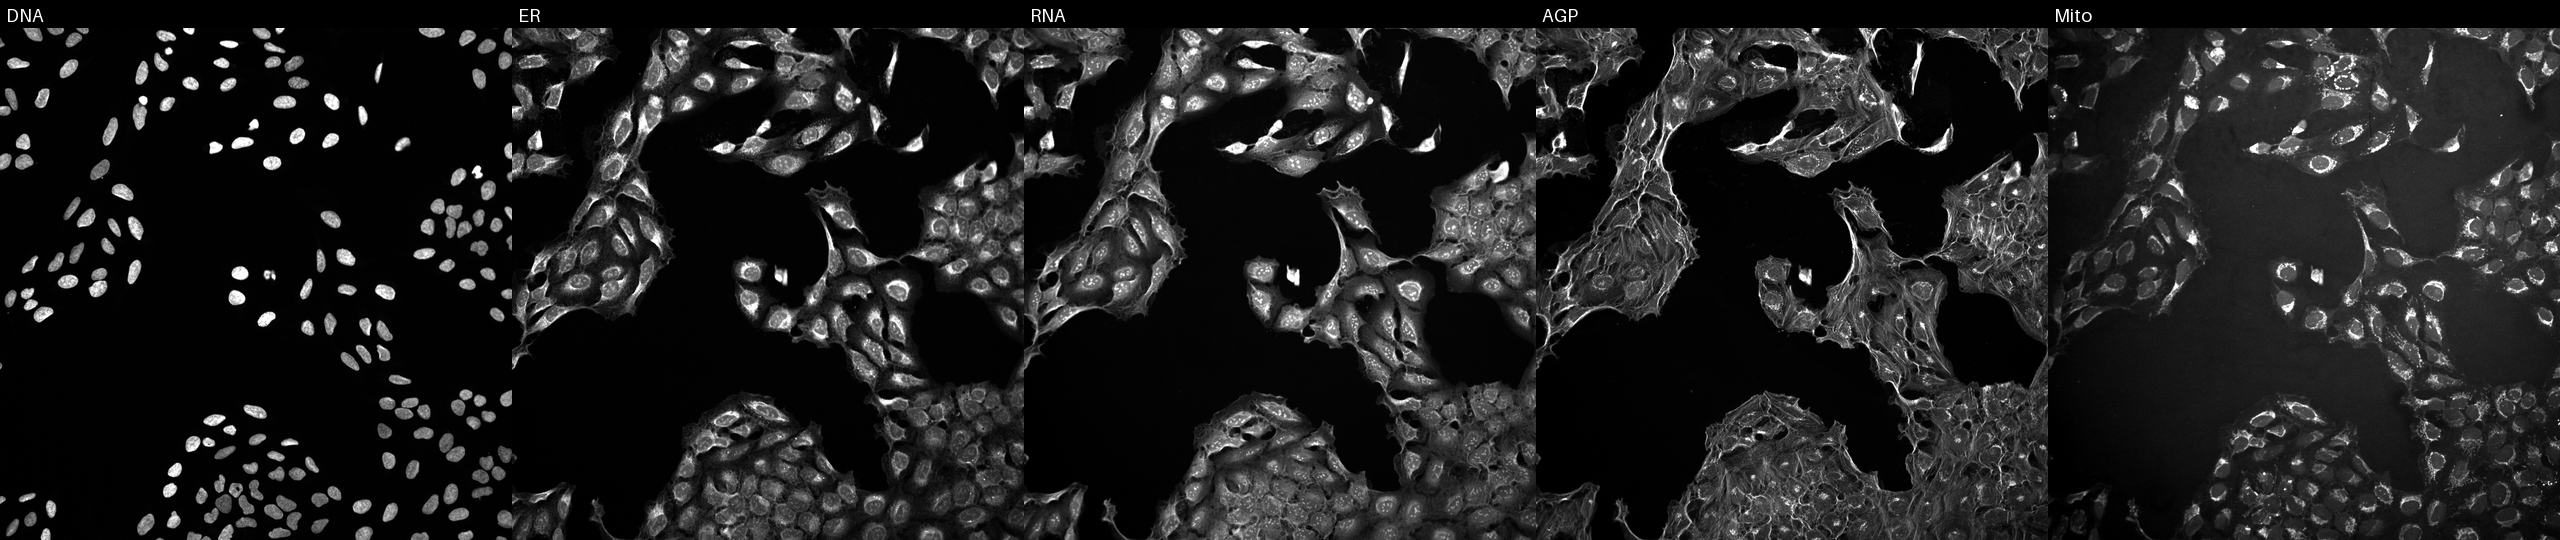
U2OS cells, Cell Painting assay, treated with a small-molecule compound (InChIKey IBCUGMQRVUYTCK-UHFFFAOYSA-N) [SMILES: CC1CCC(NS(=O)(=O)c2ccc3c(c2)NC(=O)CC(=O)N3)CC1]. The five panels, left to right, show DNA (nuclei); ER (endoplasmic reticulum); RNA (nucleoli and cytoplasmic RNA); AGP (actin cytoskeleton, Golgi, and plasma membrane); Mito (mitochondria). Each panel is percentile-stretched 16-bit fluorescence.